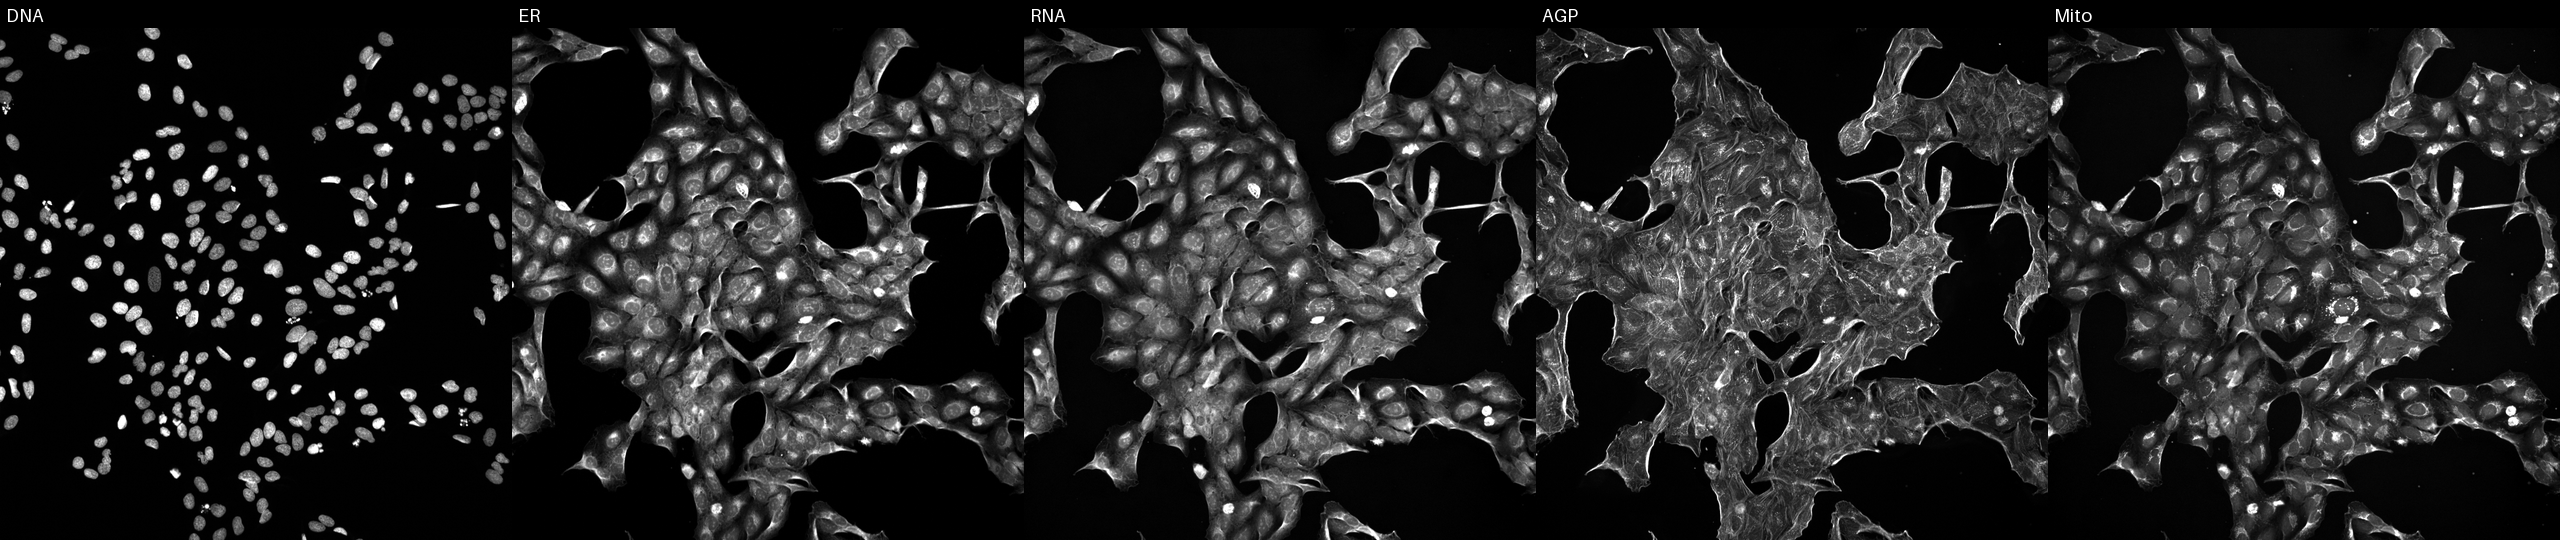
JUMP Cell Painting — TARGET2 plate. U2OS cells perturbed with a small-molecule compound (InChIKey RYMZZMVNJRMUDD-UHFFFAOYSA-N). The five panels, left to right, show Hoechst 33342, concanavalin A, SYTO 14, phalloidin and WGA, MitoTracker.